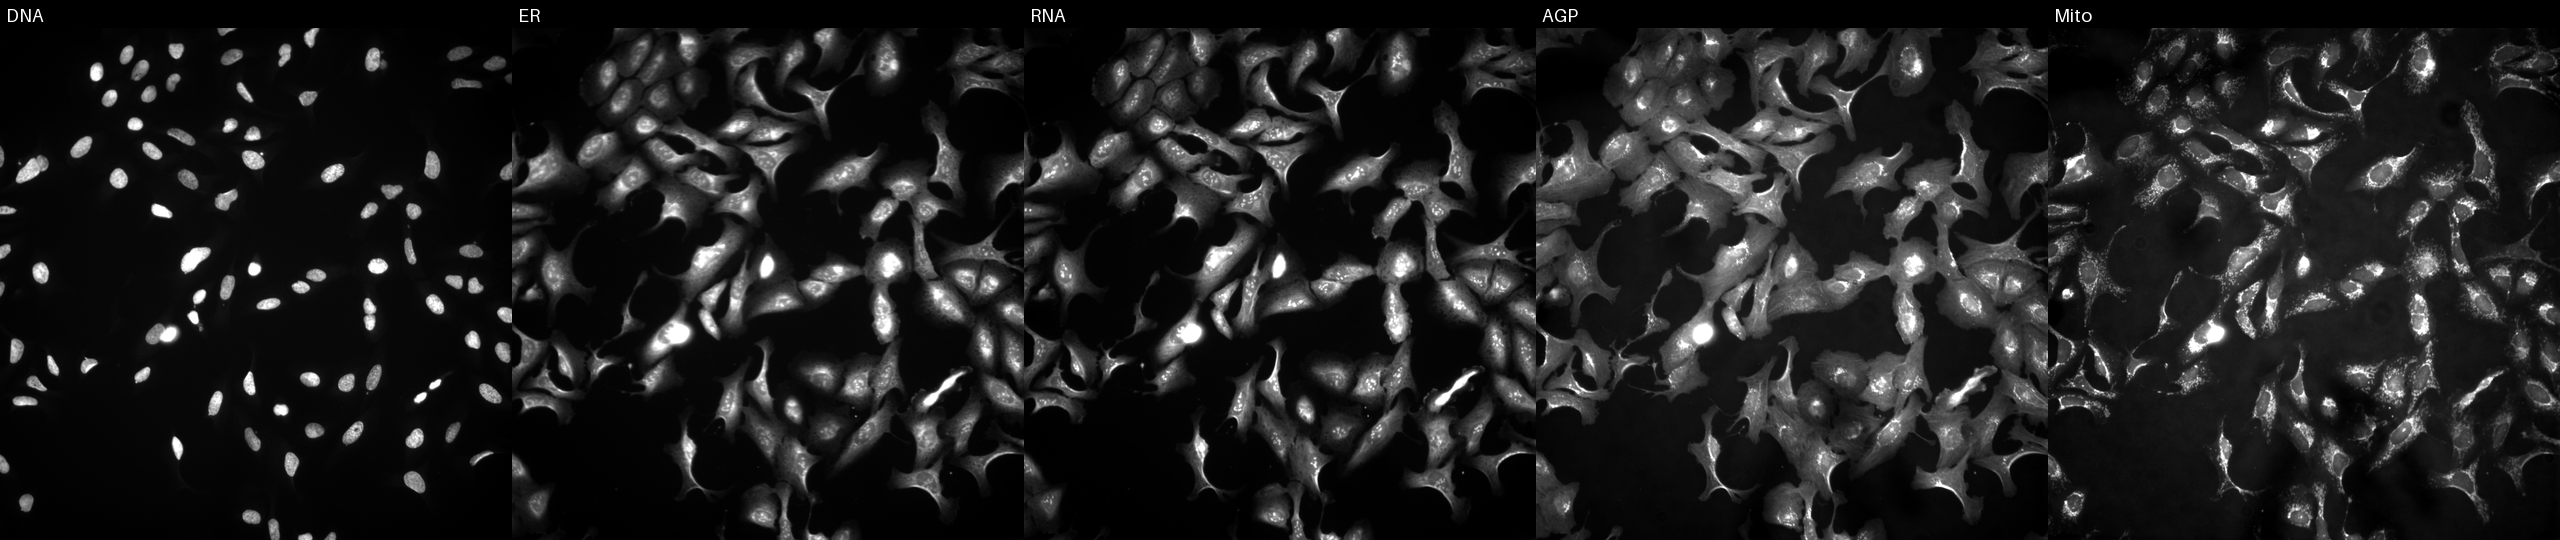
Five-channel Cell Painting image of U2OS cells with ZFP36L1 overexpressed (ORF) (JUMP id JCP2022_900163). From left to right: Hoechst 33342, concanavalin A, SYTO 14, phalloidin and WGA, MitoTracker.